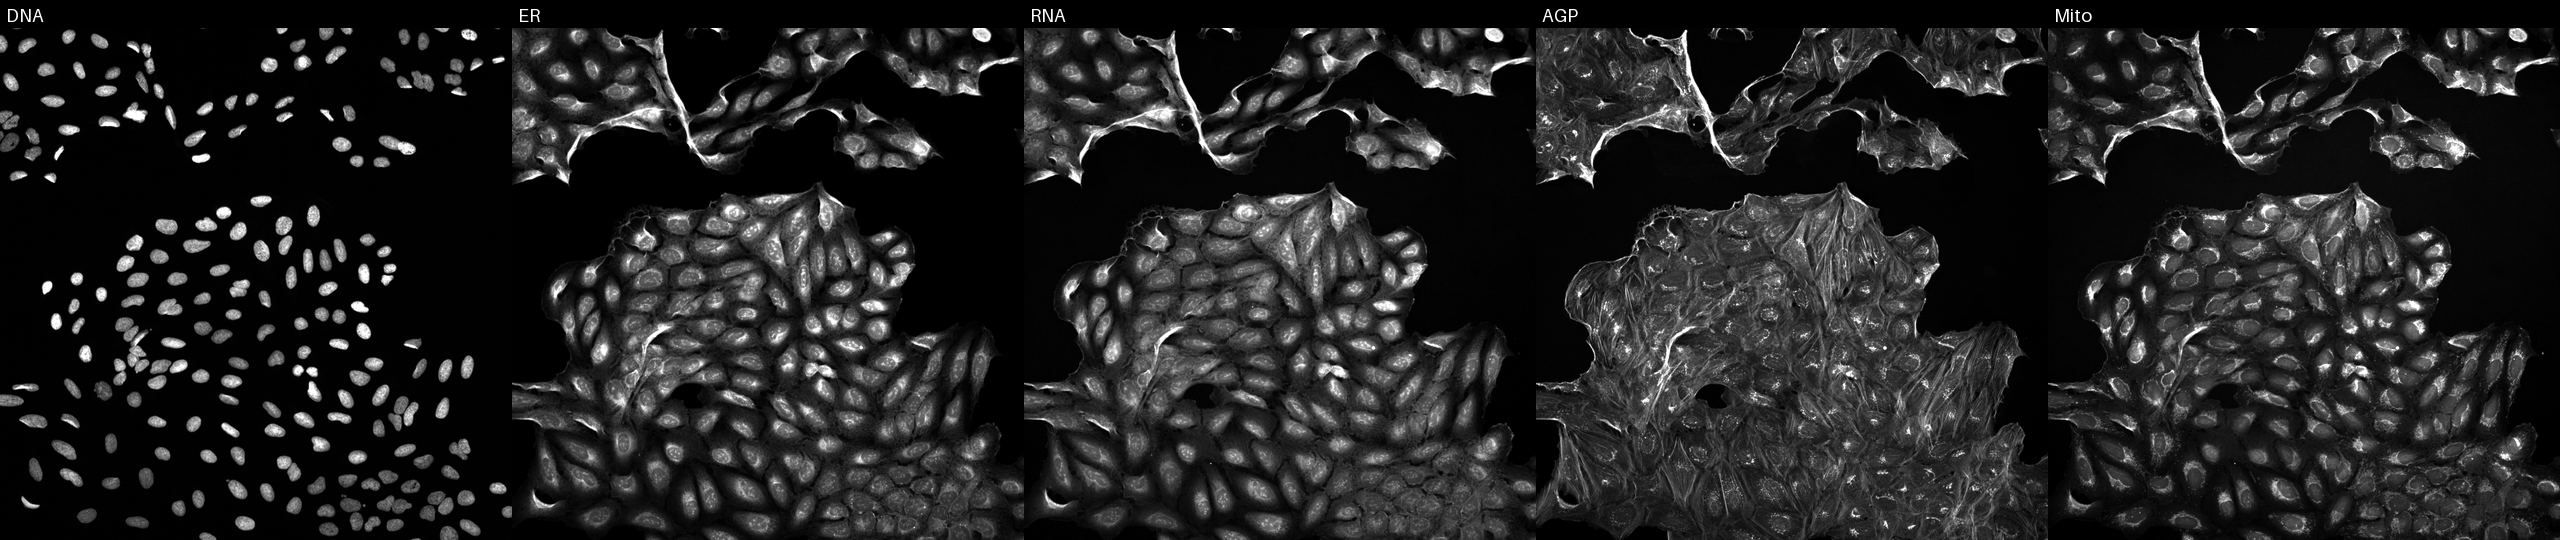
This image strip shows the five Cell Painting channels for a single field of U2OS cells exposed to DMSO alone as a negative control. From left to right: DNA (nuclei); ER (endoplasmic reticulum); RNA (nucleoli and cytoplasmic RNA); AGP (actin cytoskeleton, Golgi, and plasma membrane); Mito (mitochondria).